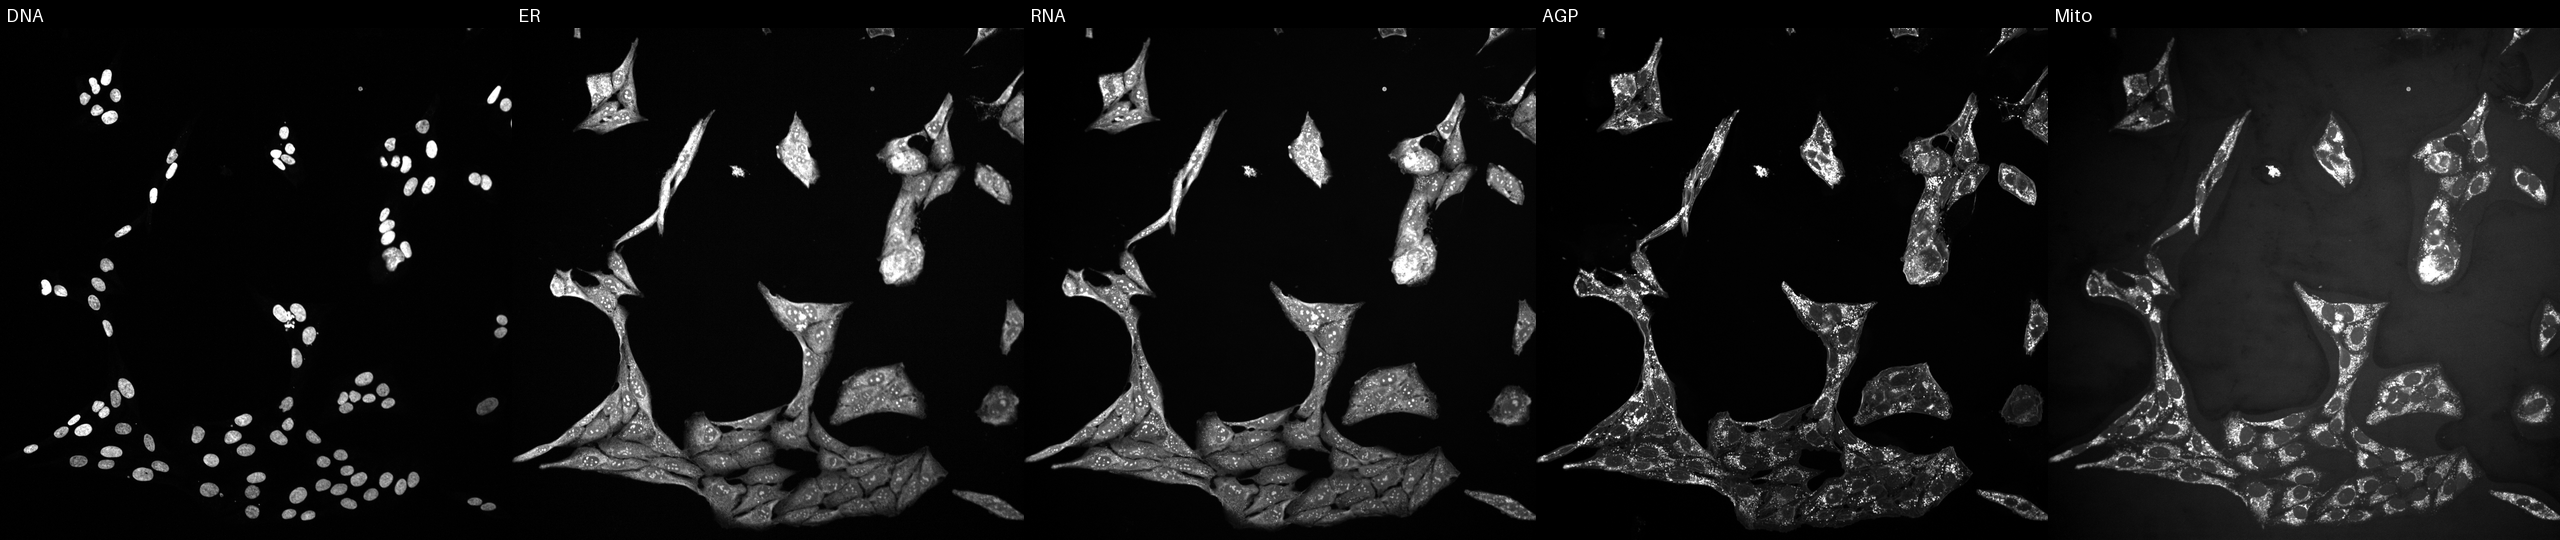
Panels show, left to right, DNA, ER, RNA, AGP, and Mito. U2OS osteosarcoma cells treated with a small-molecule compound. Cell Painting assay, JUMP-CP dataset.